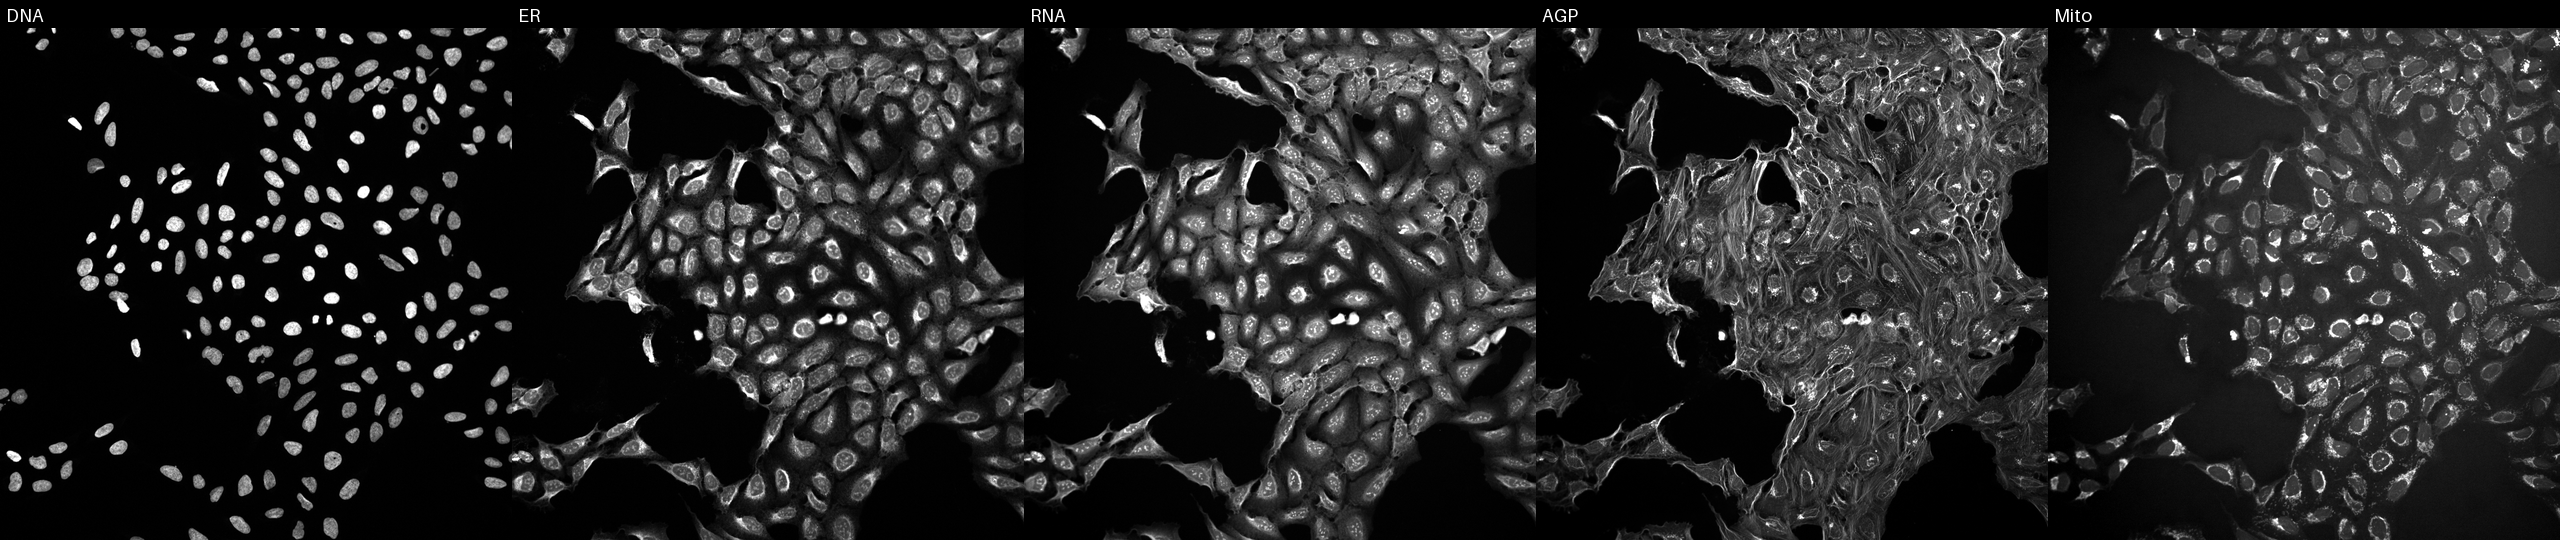
U2OS cells, Cell Painting assay, perturbed with a small-molecule compound (InChIKey FNBXKEZDEGCVSN-UHFFFAOYSA-N). From left to right: DNA (nuclei); ER (endoplasmic reticulum); RNA (nucleoli and cytoplasmic RNA); AGP (actin cytoskeleton, Golgi, and plasma membrane); Mito (mitochondria). Each panel is percentile-stretched 16-bit fluorescence.